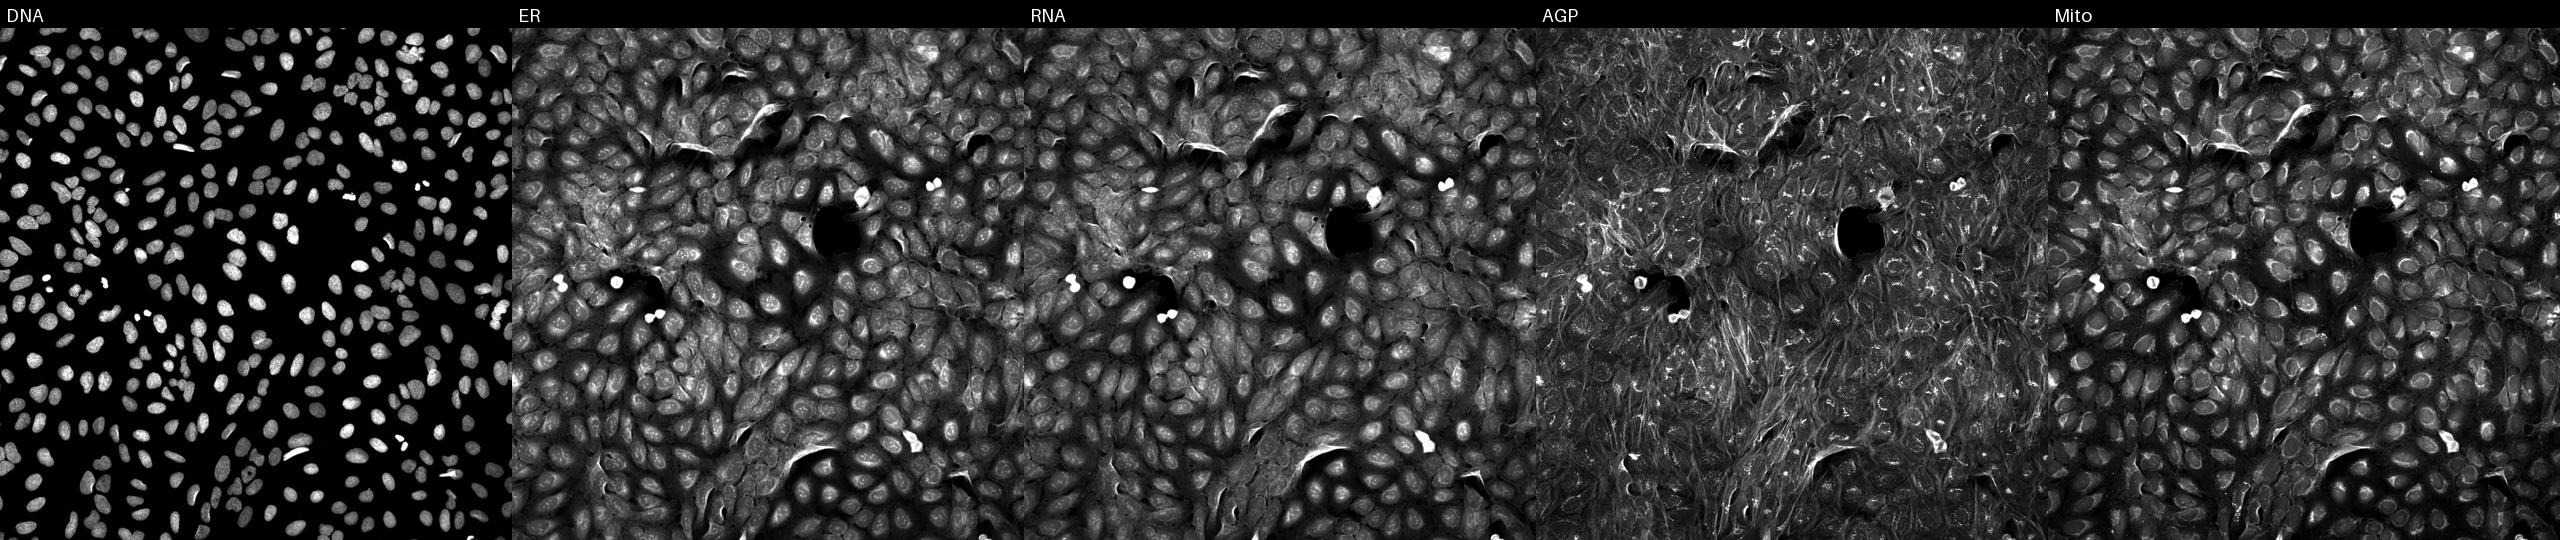
Channels (left→right): DNA (nuclei); ER (endoplasmic reticulum); RNA (nucleoli and cytoplasmic RNA); AGP (actin cytoskeleton, Golgi, and plasma membrane); Mito (mitochondria). U2OS osteosarcoma cells treated with quinidine (positive-control compound) (JUMP id JCP2022_050797). Cell Painting assay, JUMP-CP dataset.